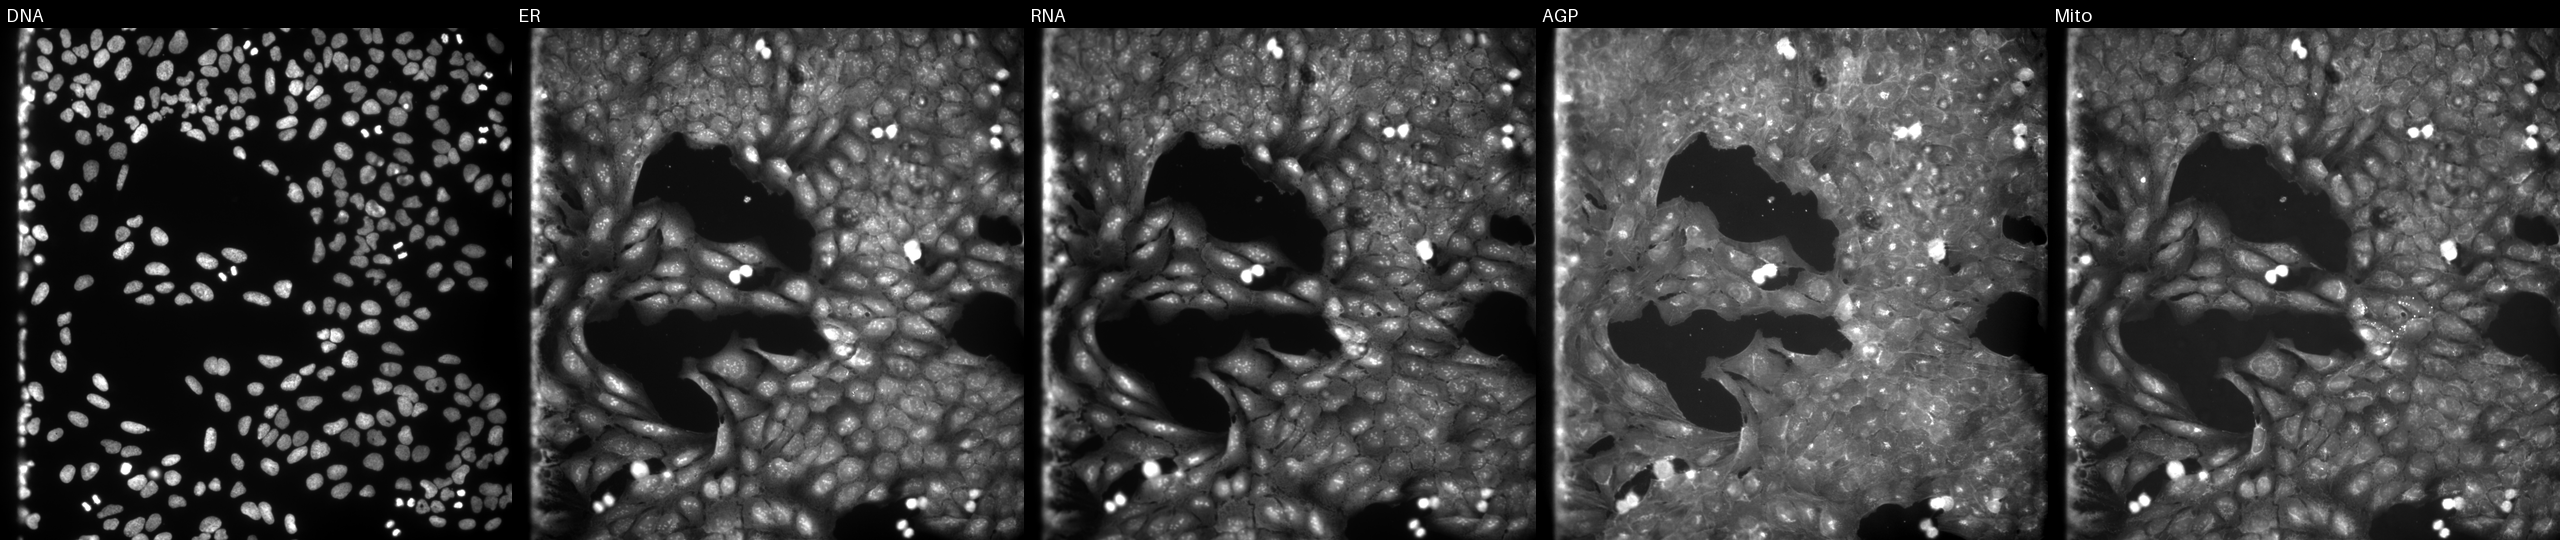
U2OS cells, Cell Painting assay, perturbed with a small-molecule compound (InChIKey JUGPCVKEHLTNGN-UHFFFAOYSA-N). Channels (left→right): Hoechst 33342, concanavalin A, SYTO 14, phalloidin and WGA, MitoTracker. Each panel is percentile-stretched 16-bit fluorescence.